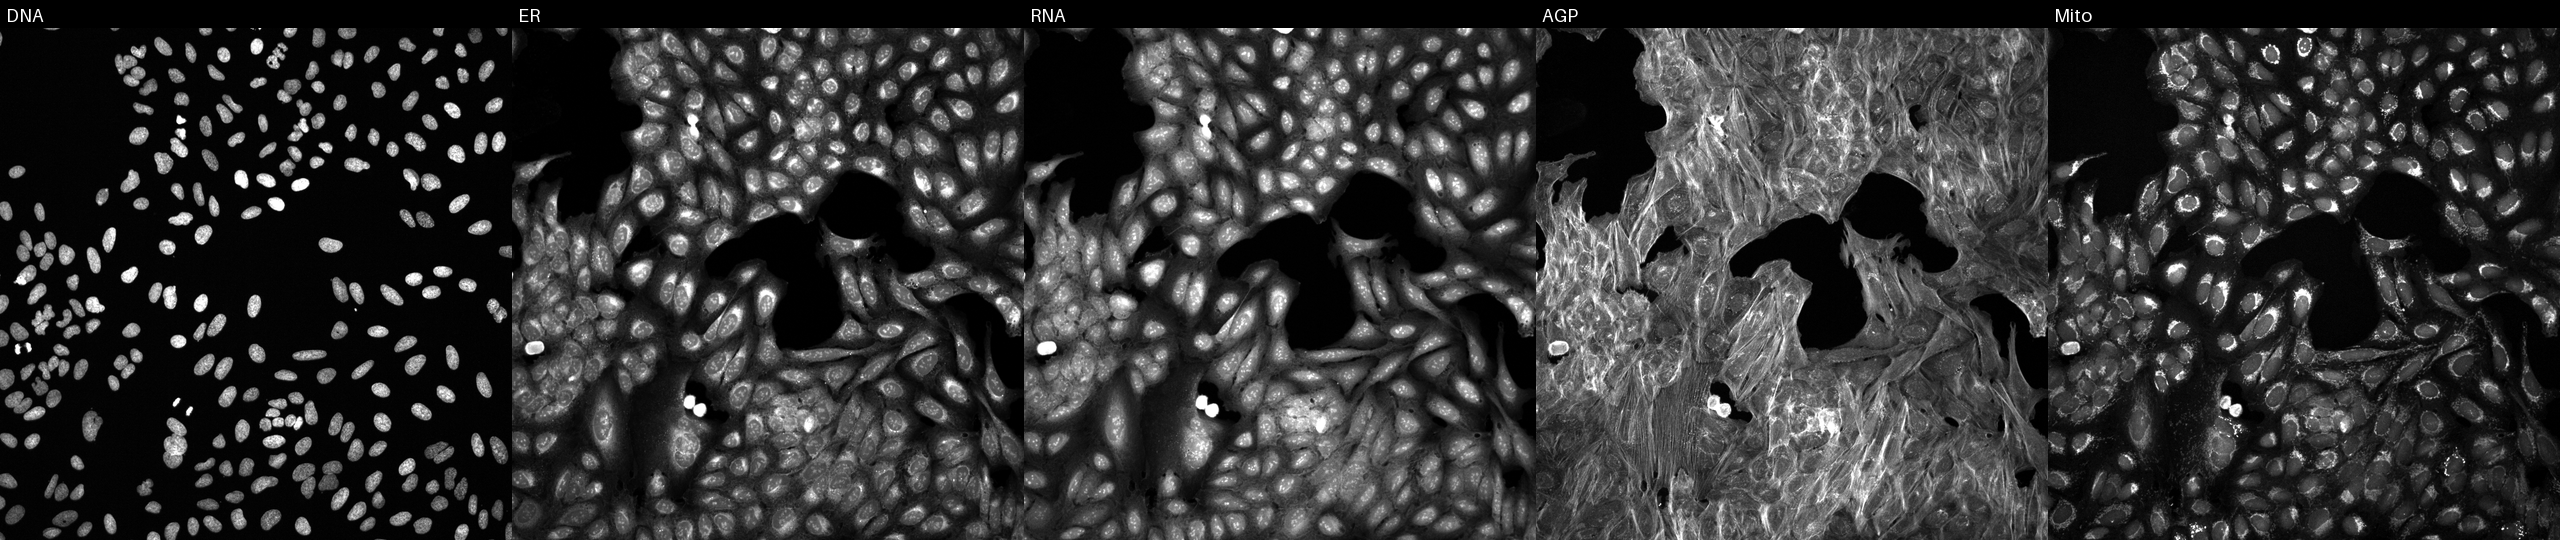
JUMP Cell Painting — TARGET2 plate. U2OS cells exposed to the positive-control compound aloxistatin (JUMP id JCP2022_085227). Panels show, left to right, DNA, ER, RNA, AGP, and Mito. Source 6, plate 110000293093, well F06.